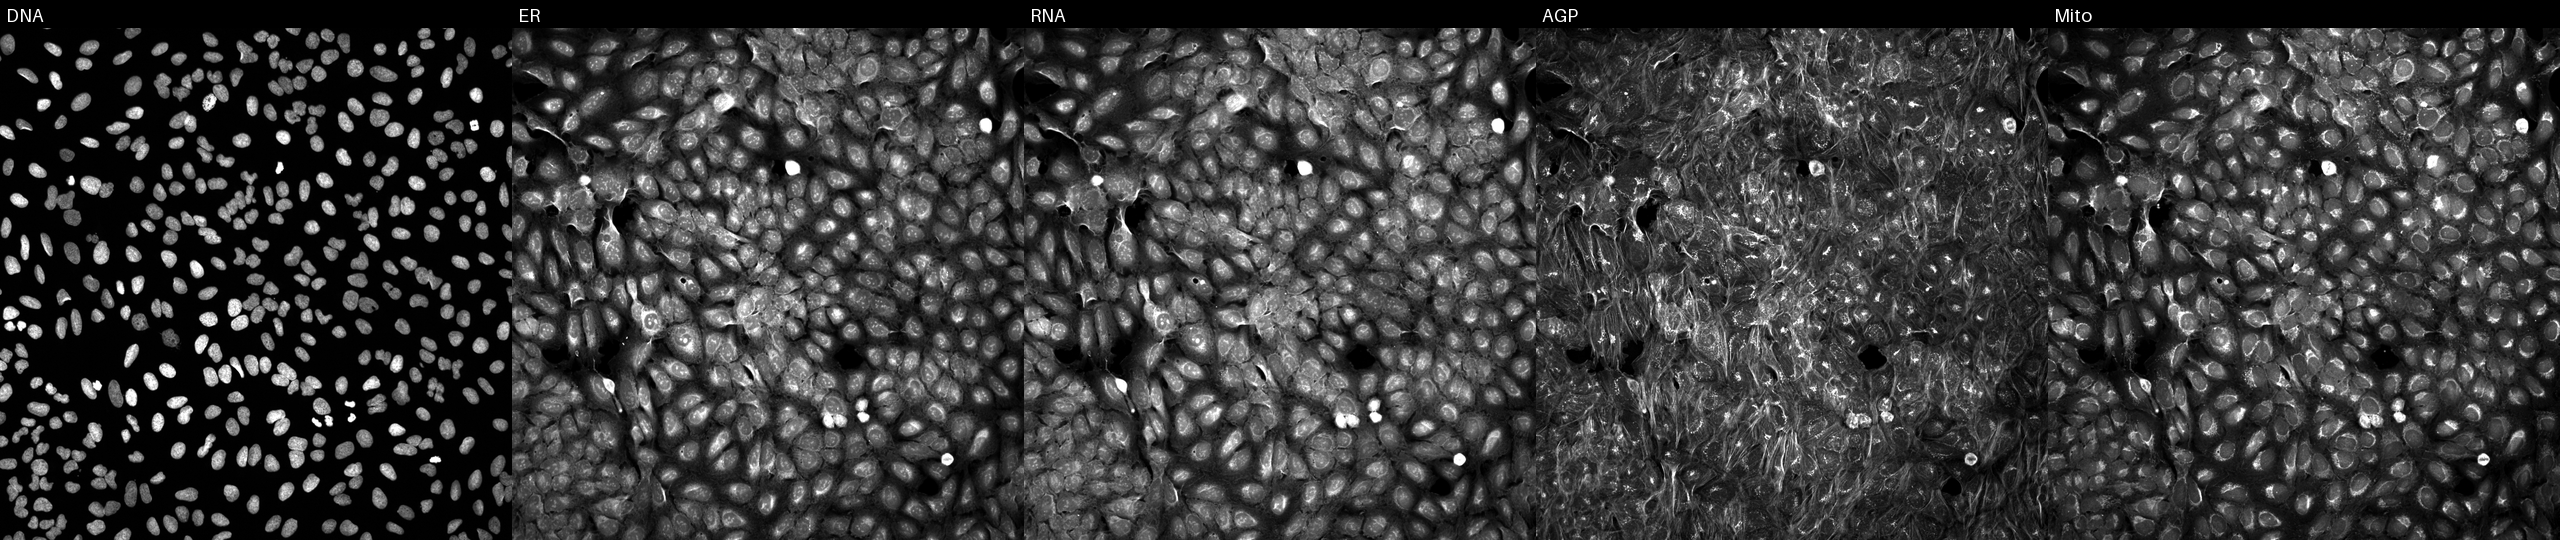
From left to right: DNA, ER, RNA, AGP, and Mito. U2OS osteosarcoma cells perturbed with a small-molecule compound (InChIKey CHWCBLHHLVPXEG-UHFFFAOYSA-N) (JUMP id JCP2022_011241). Cell Painting assay, JUMP-CP dataset.